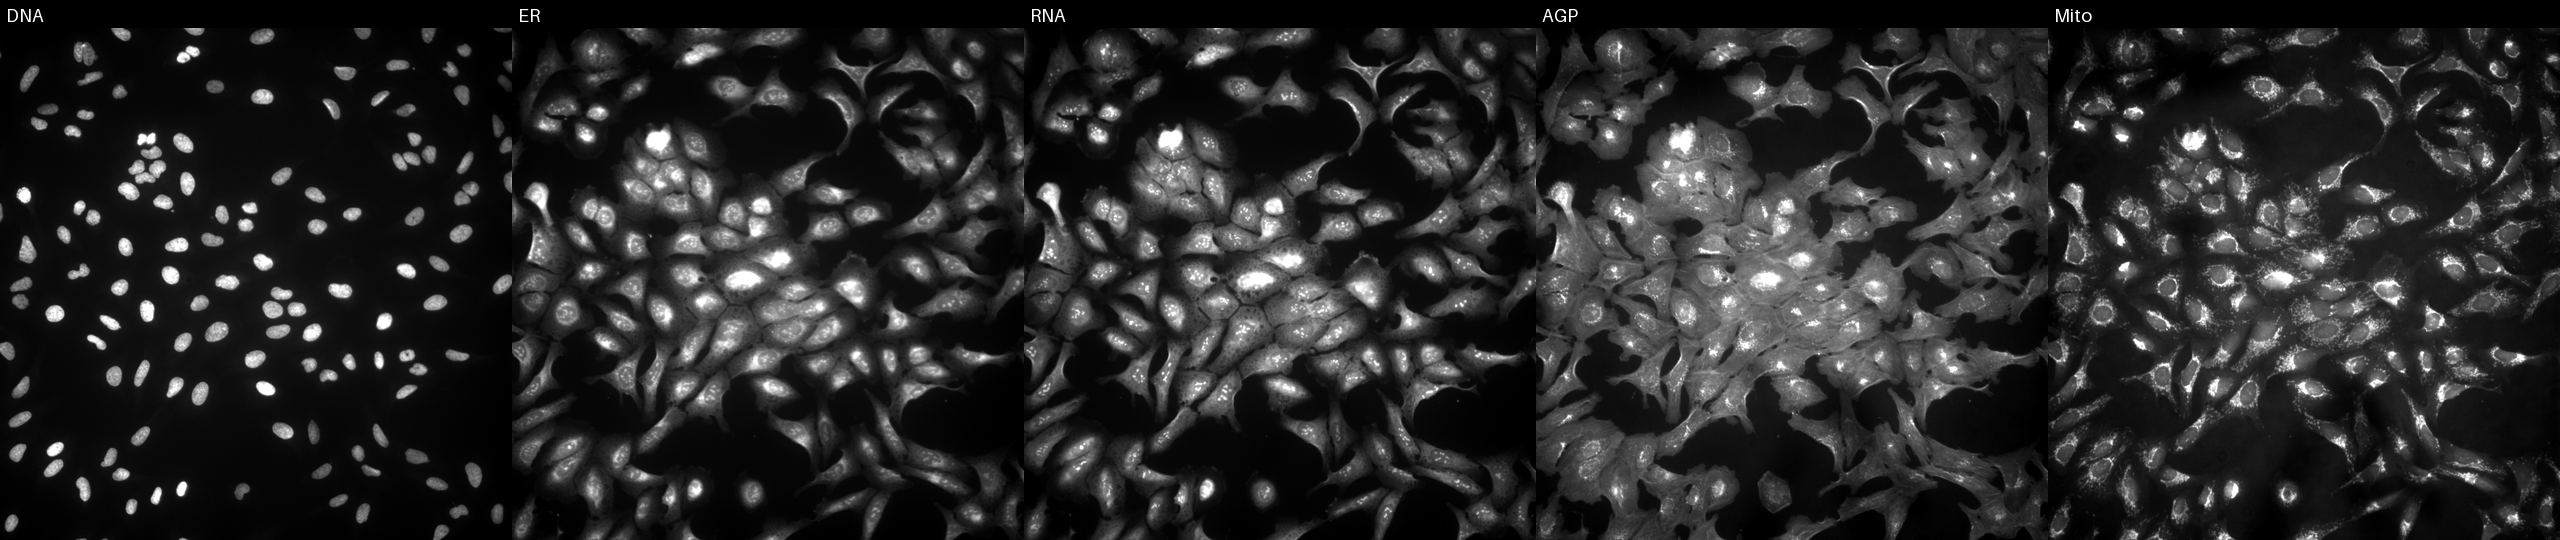
U2OS cells, Cell Painting assay, transduced with an ORF construct for ACTR3B. From left to right: DNA (nuclei); ER (endoplasmic reticulum); RNA (nucleoli and cytoplasmic RNA); AGP (actin cytoskeleton, Golgi, and plasma membrane); Mito (mitochondria). Each panel is percentile-stretched 16-bit fluorescence. Source 4, plate BR00123506, well J16.